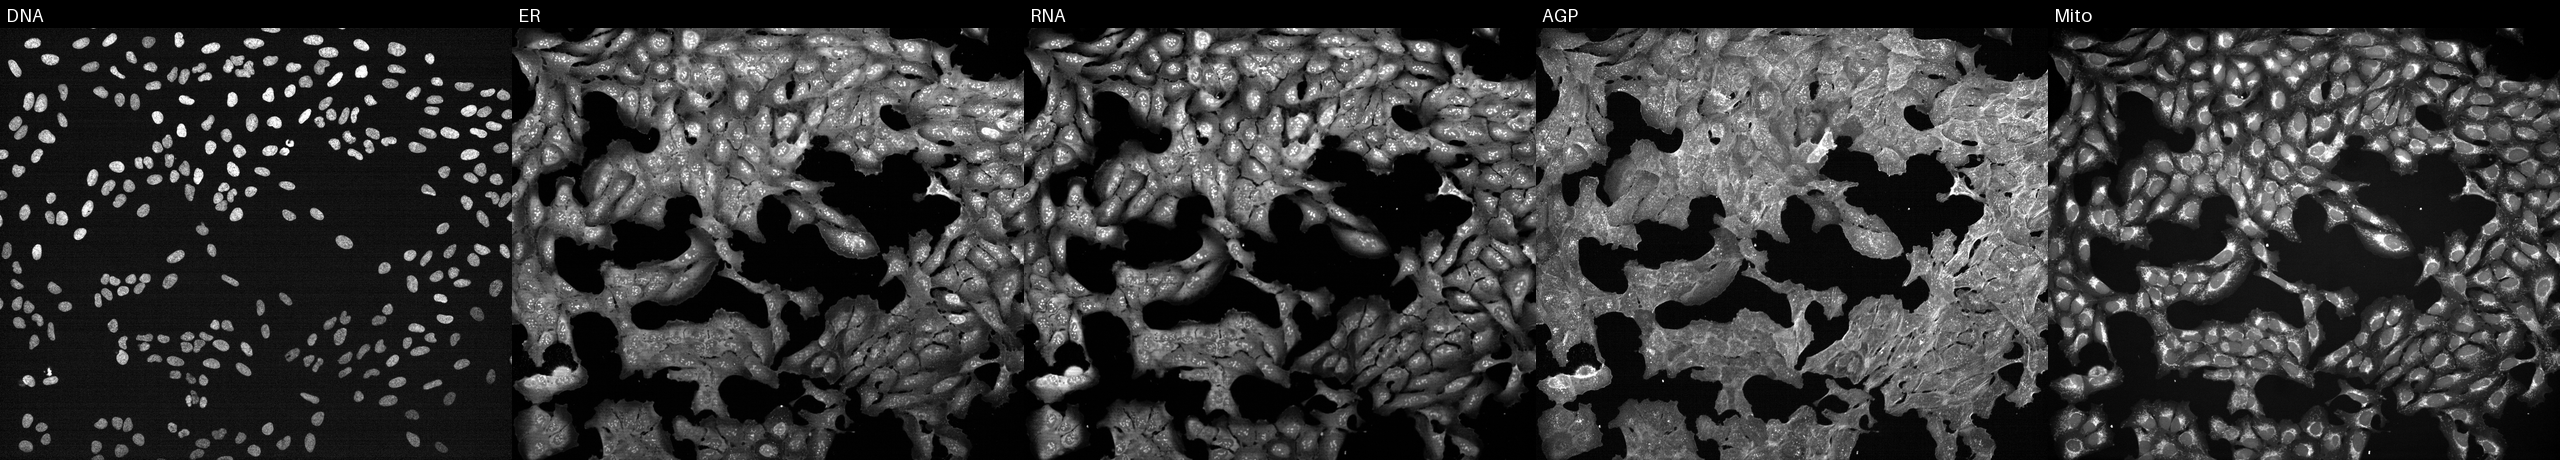
High-content fluorescence microscopy (Cell Painting). Cell line: U2OS. Perturbation: exposed to DMSO alone as a negative control. The five panels, left to right, show DNA, ER, RNA, AGP, and Mito.